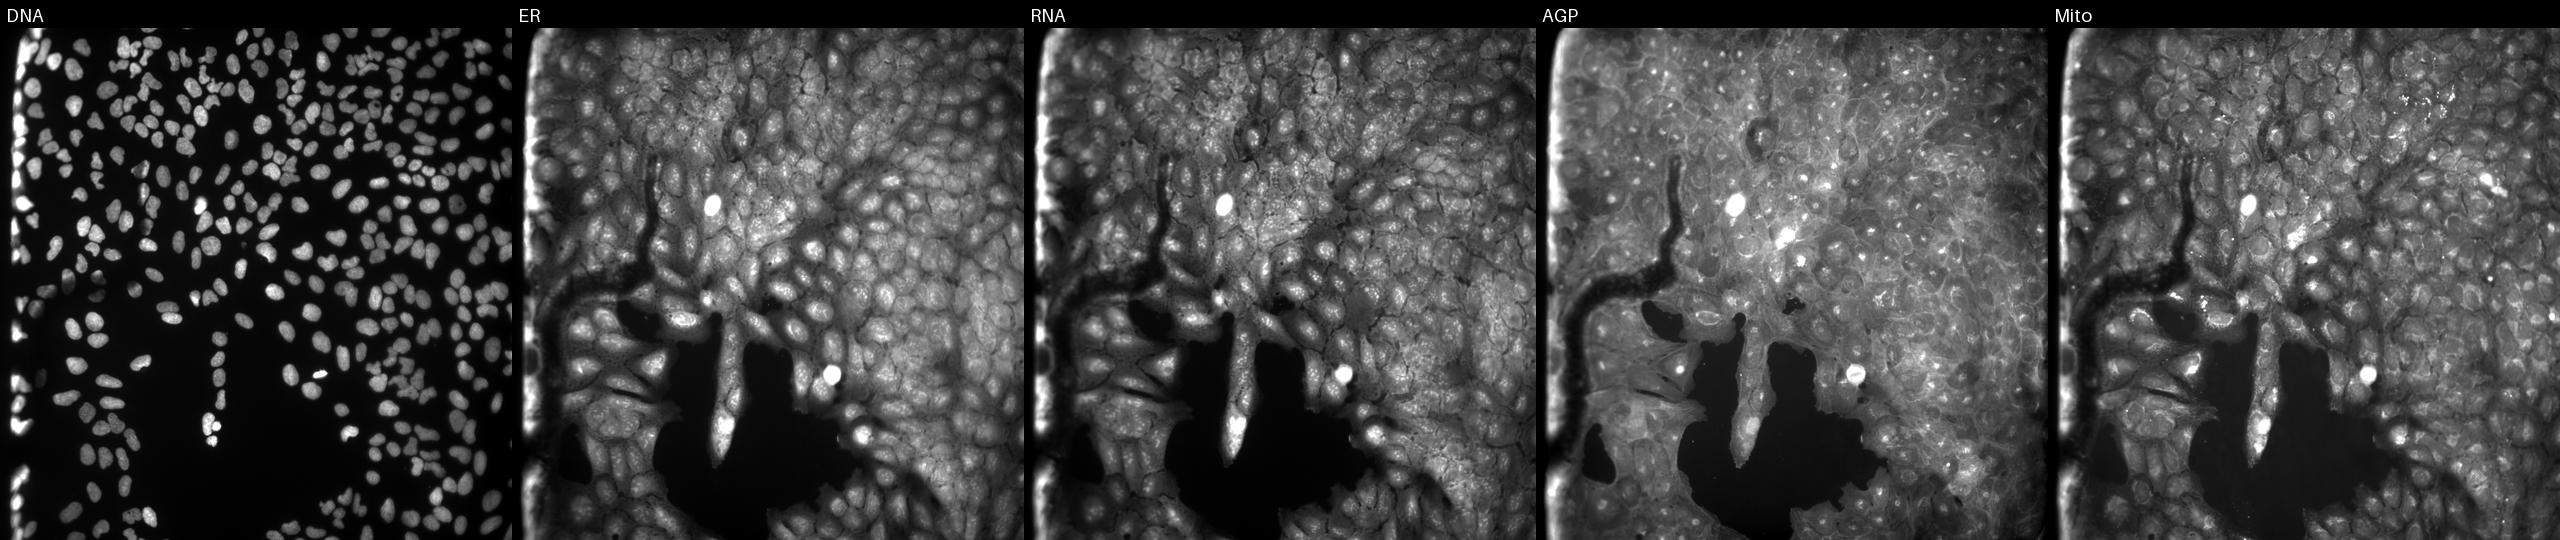
This image strip shows the five Cell Painting channels for a single field of U2OS cells exposed to the positive-control compound quinidine. The five panels, left to right, show DNA, ER, RNA, AGP, and Mito.